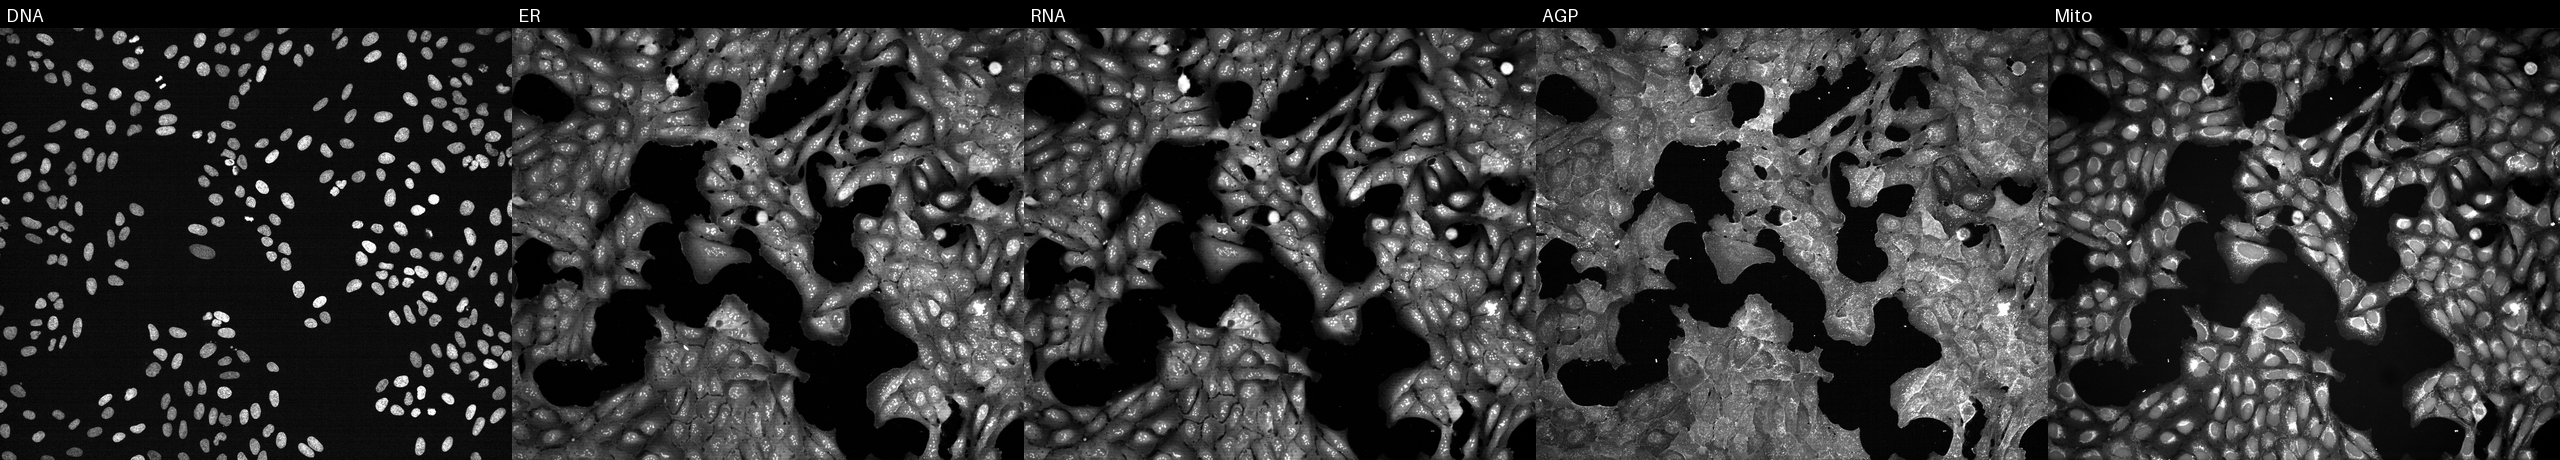
High-content fluorescence microscopy (Cell Painting). Cell line: U2OS. Perturbation: exposed to a small-molecule compound [SMILES: O=C(O)c1cc(N=Nc2ccc(S(=O)(=O)N=c3cccc[nH]3)cc2)ccc1O] (JUMP id JCP2022_058046). Channels (left→right): DNA, ER, RNA, AGP, and Mito. Source 7, plate CP2-SC1-25, well C04.